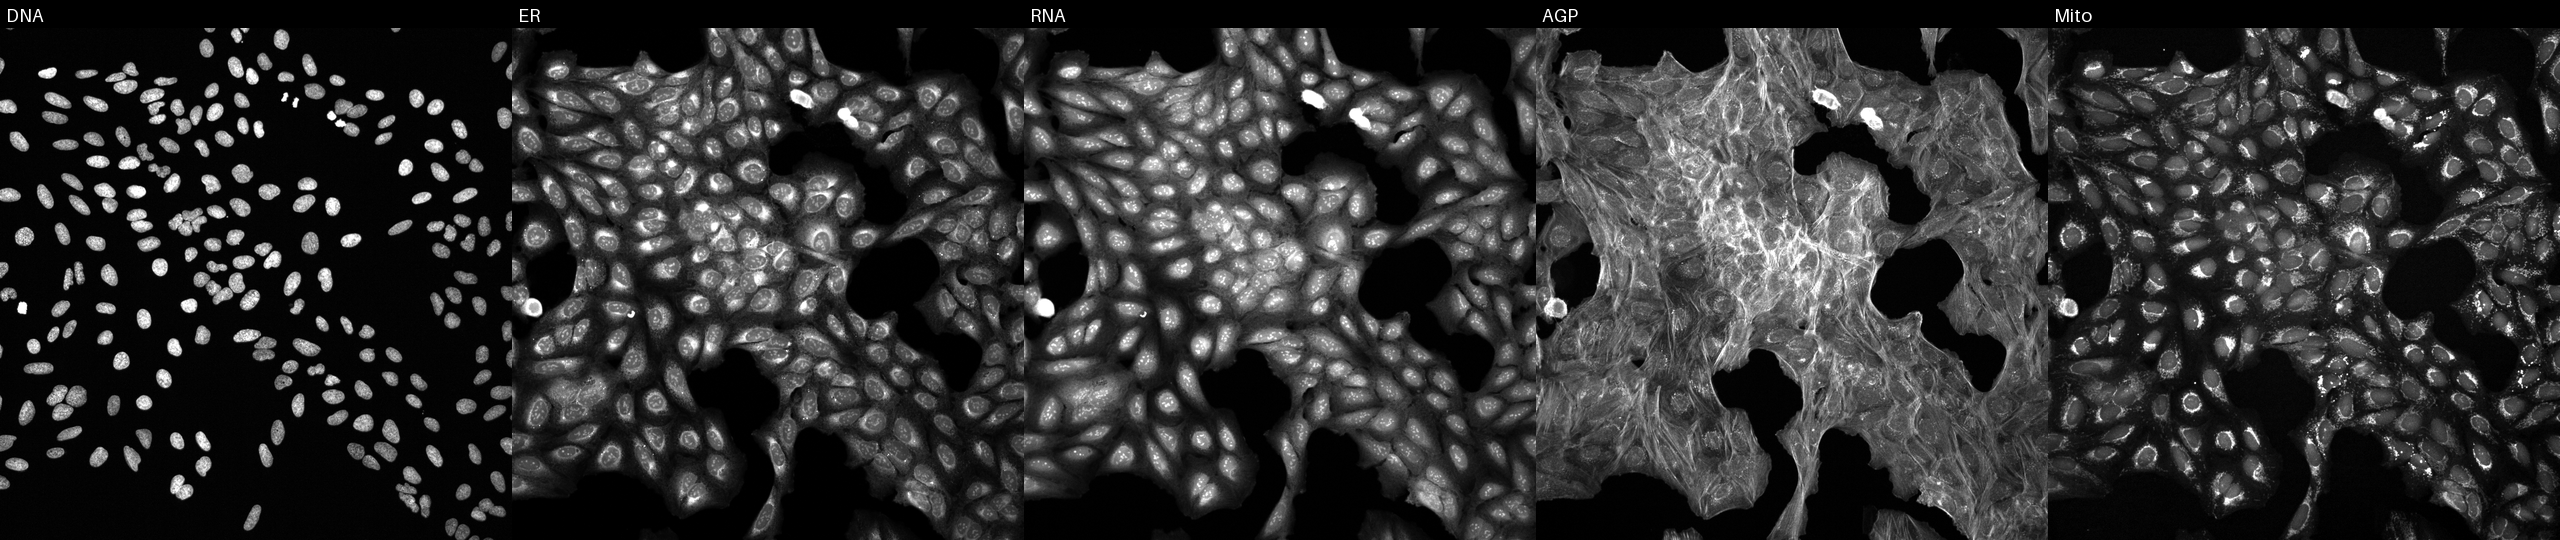
High-content fluorescence microscopy (Cell Painting). Cell line: U2OS. Perturbation: exposed to a small-molecule compound (InChIKey PHSPJQZRQAJPPF-UHFFFAOYSA-N) [SMILES: CNCCc1c[nH]cn1]. Panels show, left to right, Hoechst 33342, concanavalin A, SYTO 14, phalloidin and WGA, MitoTracker. Source 6, plate 110000293093, well B23.